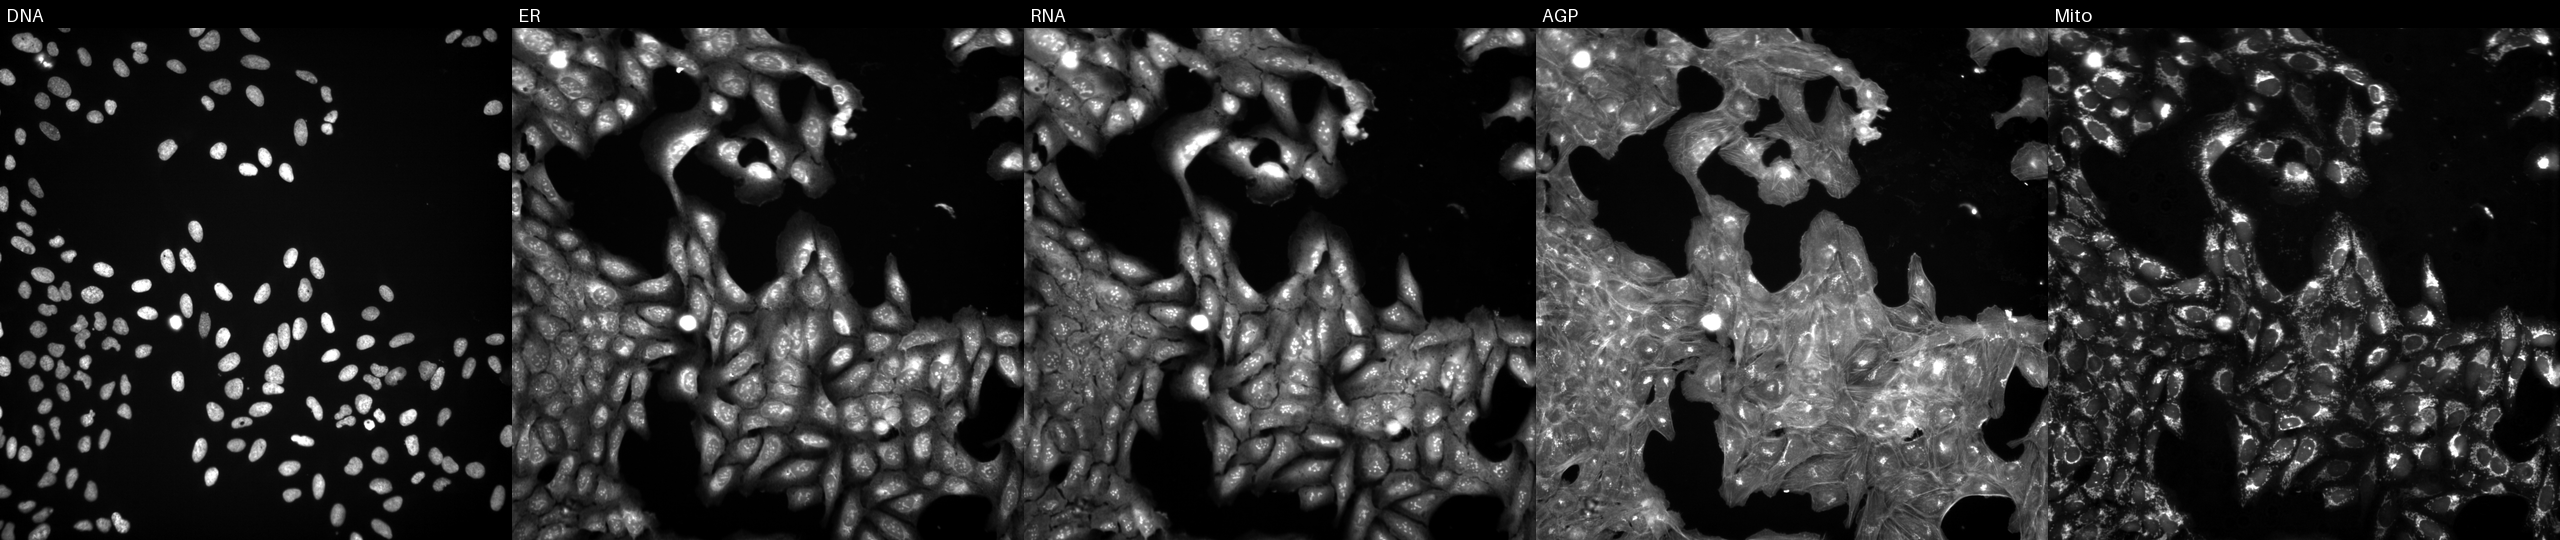
Panels show, left to right, Hoechst 33342, concanavalin A, SYTO 14, phalloidin and WGA, MitoTracker. U2OS osteosarcoma cells treated with DMSO vehicle only (negative control) (JUMP id JCP2022_033924). Cell Painting assay, JUMP-CP dataset.